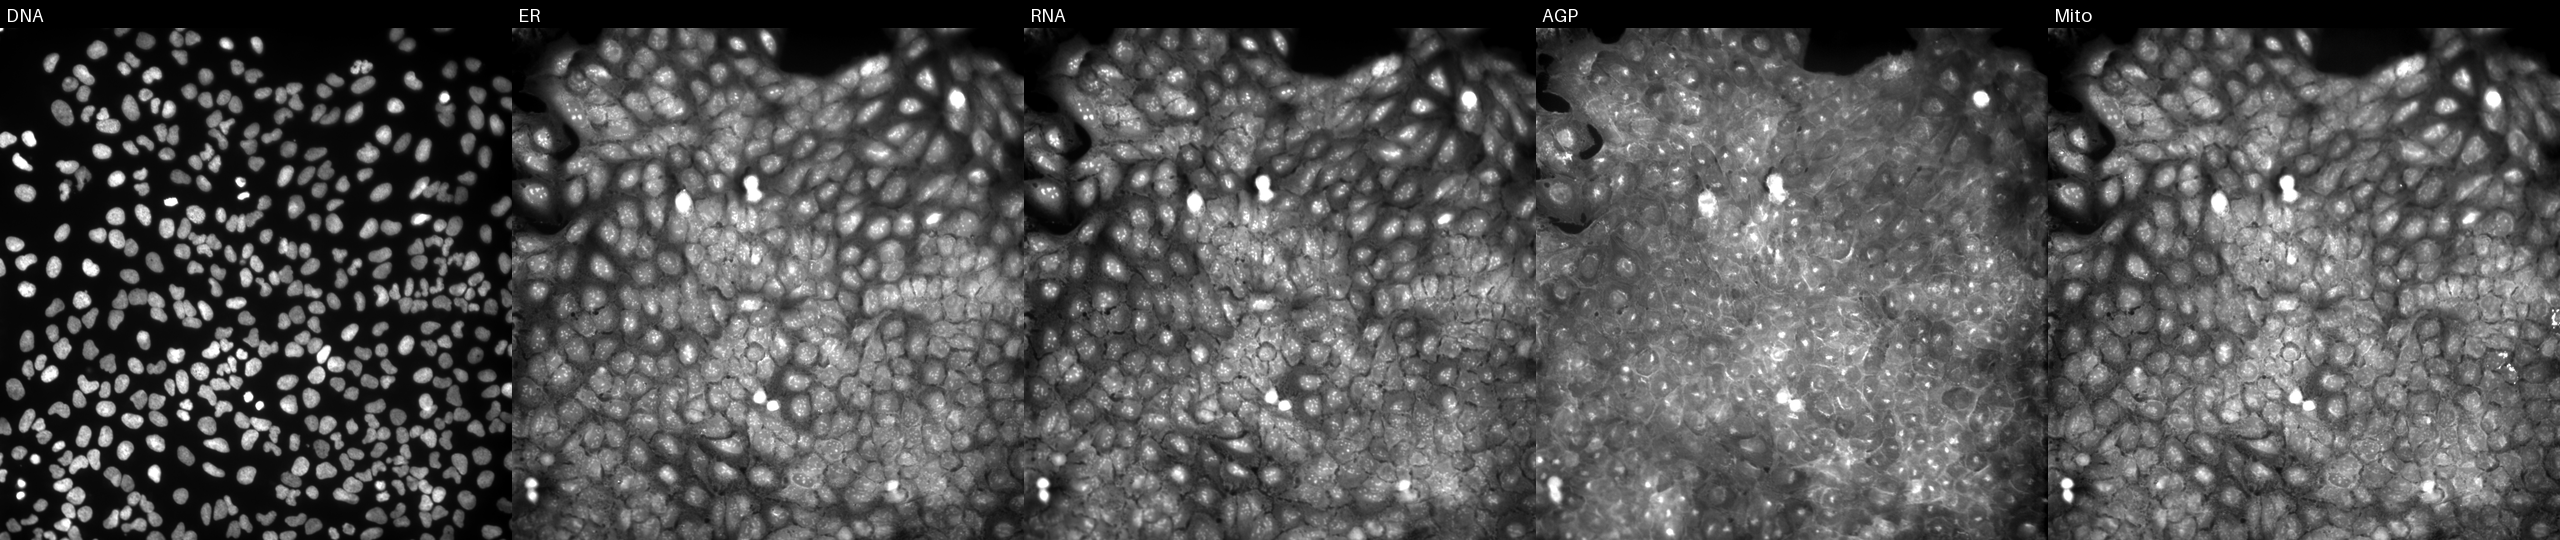
JUMP Cell Painting — COMPOUND plate. U2OS cells exposed to a small-molecule compound. Channels (left→right): DNA (nuclei); ER (endoplasmic reticulum); RNA (nucleoli and cytoplasmic RNA); AGP (actin cytoskeleton, Golgi, and plasma membrane); Mito (mitochondria).